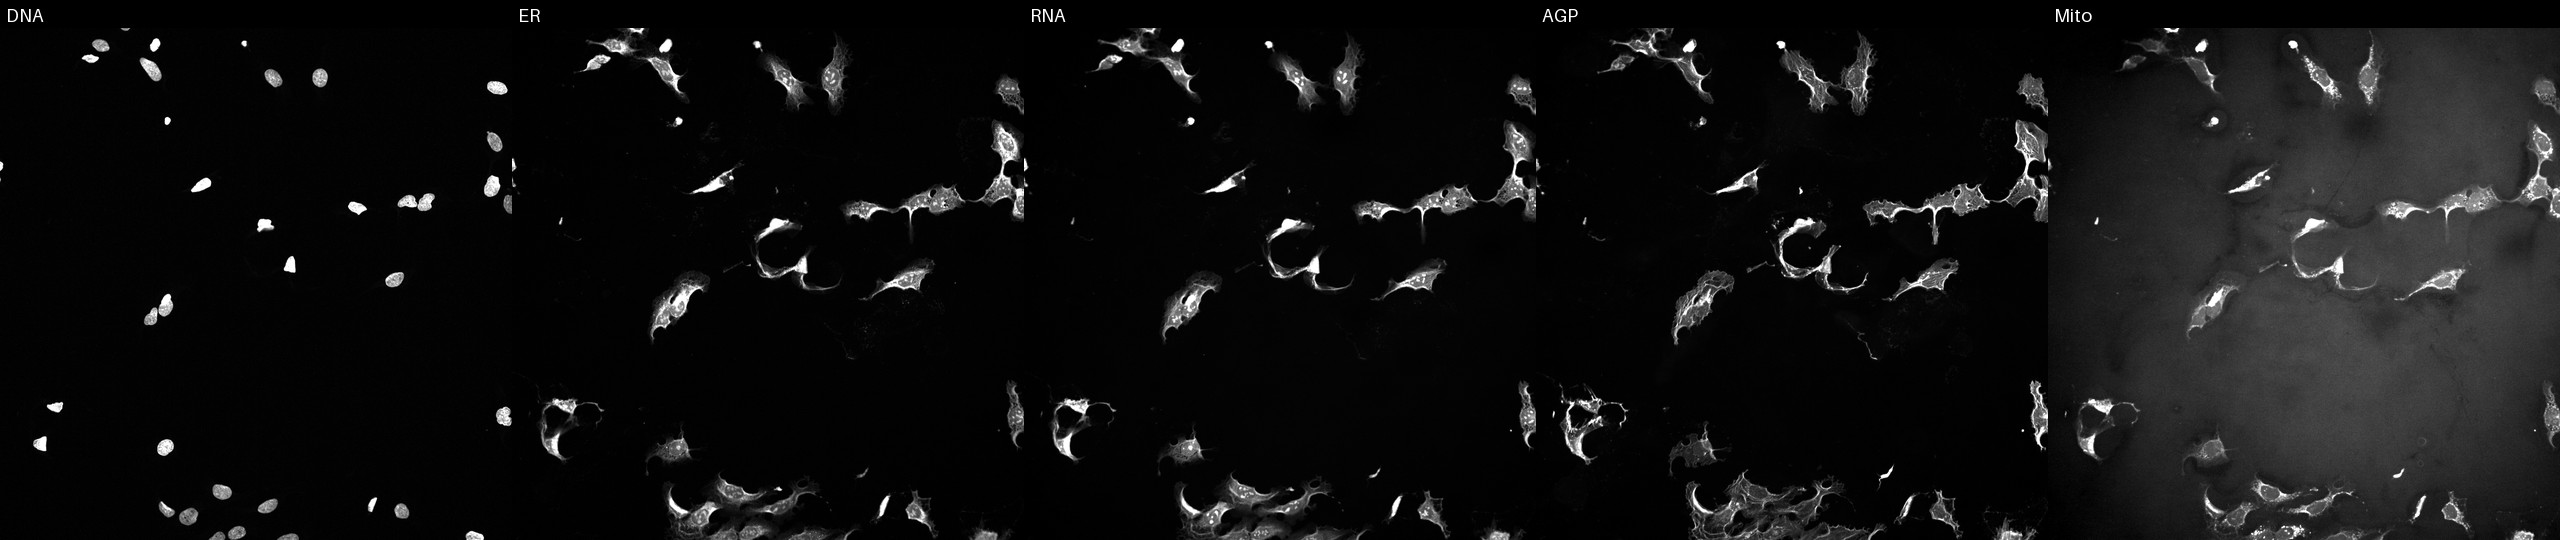
U2OS cells, Cell Painting assay, perturbed with a small-molecule compound (InChIKey AJVXVYTVAAWZAP-UHFFFAOYSA-N) (JUMP id JCP2022_001890). From left to right: Hoechst 33342, concanavalin A, SYTO 14, phalloidin and WGA, MitoTracker. Each panel is percentile-stretched 16-bit fluorescence.